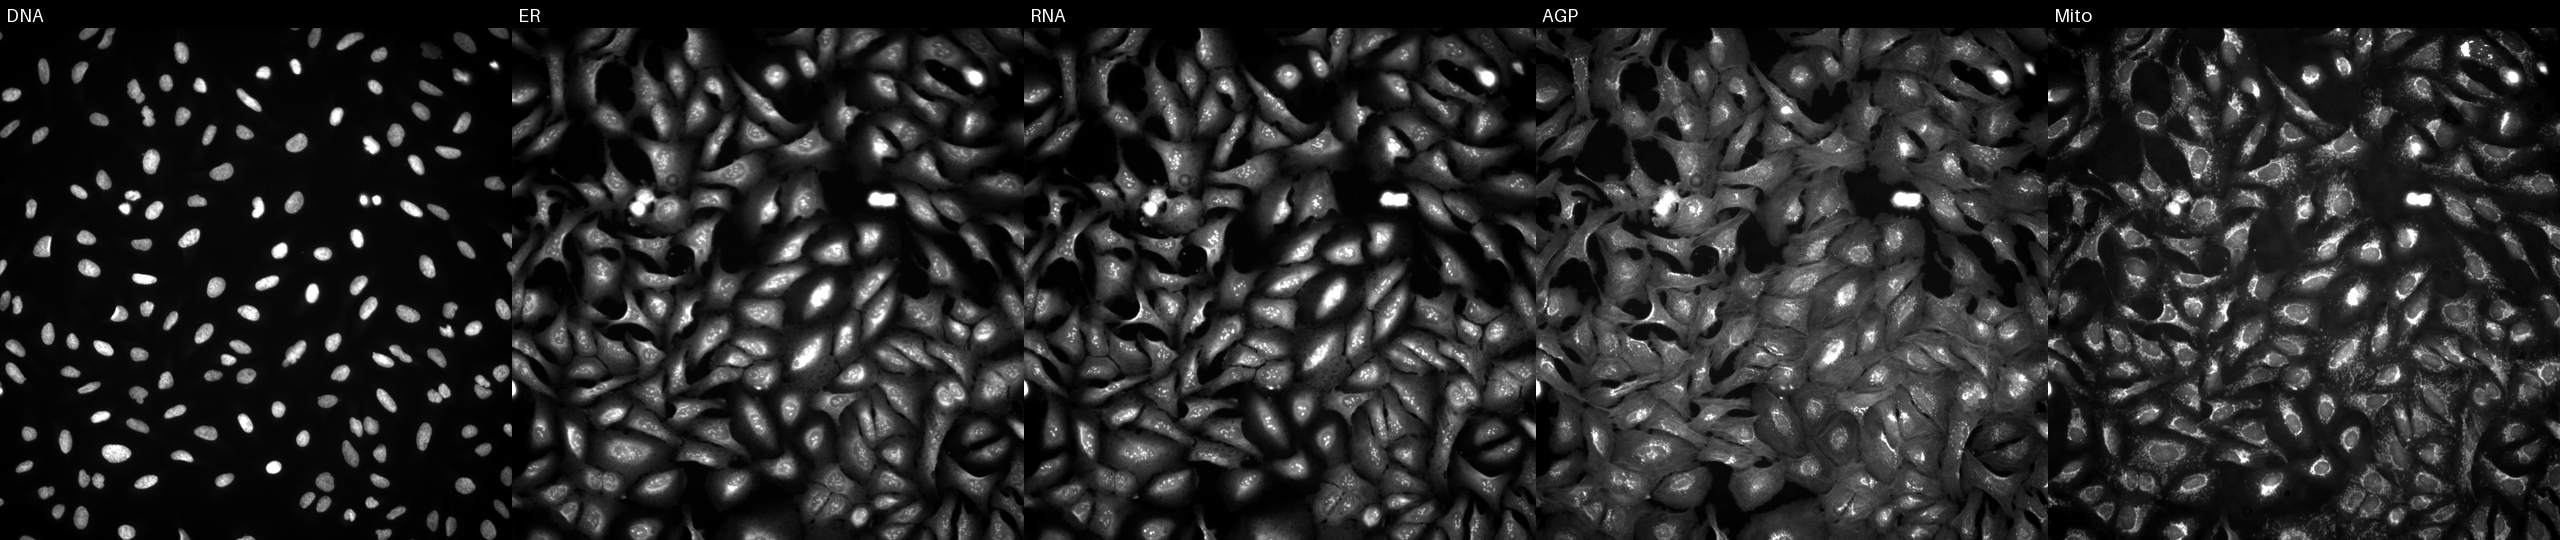
Five-channel Cell Painting image of U2OS cells overexpressing MIER2 via ORF transduction. Channels (left→right): DNA, ER, RNA, AGP, and Mito. Source 4, plate BR00124787, well B11.